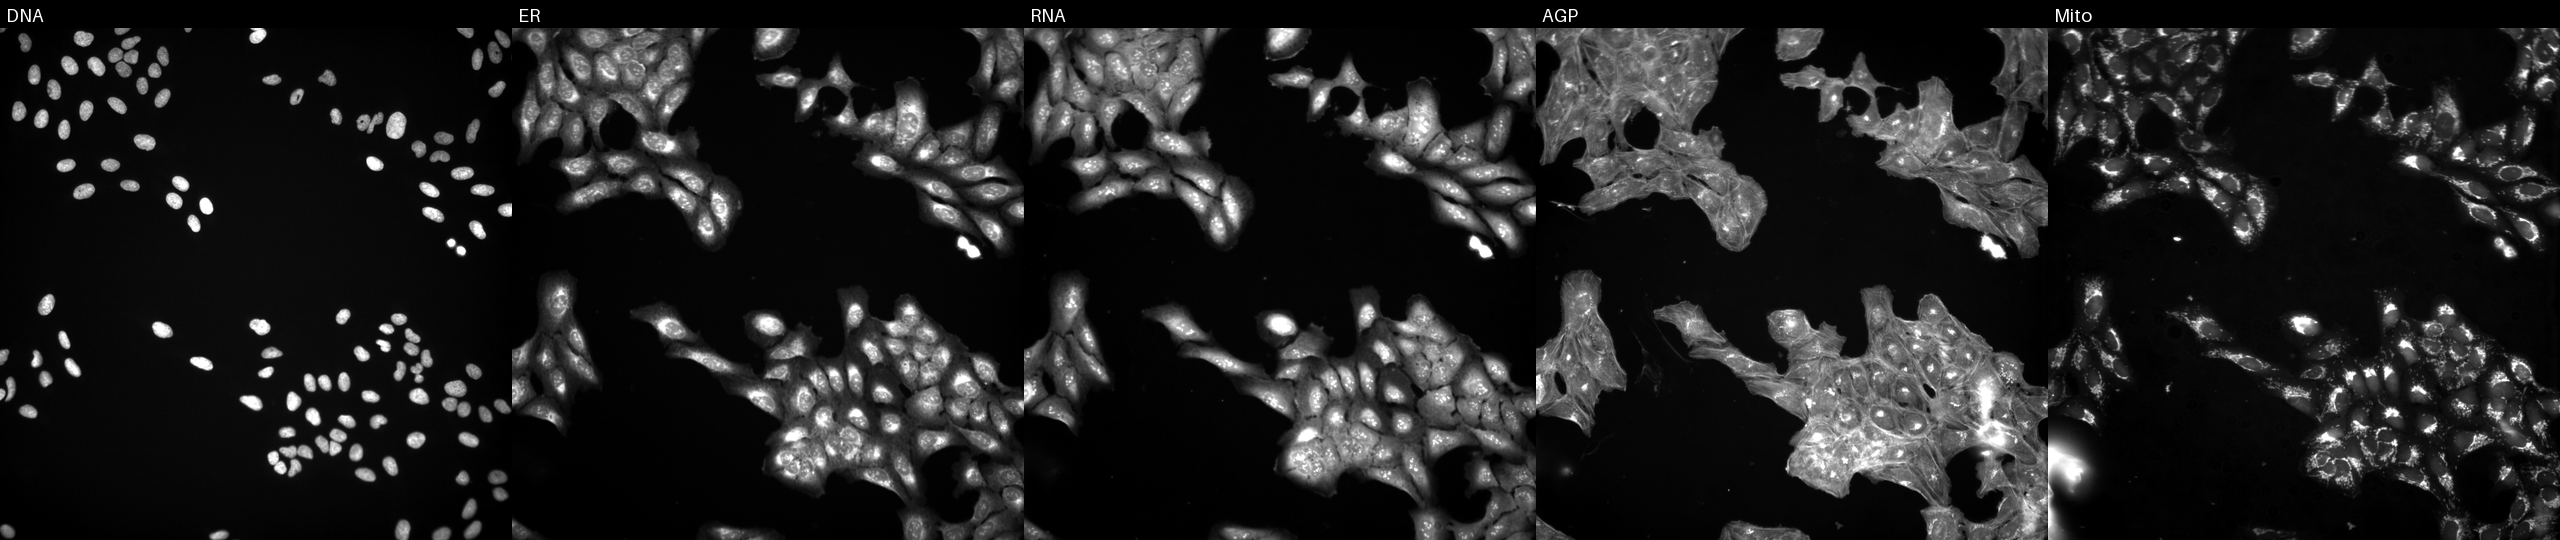
JUMP Cell Painting — TARGET2 plate. U2OS cells perturbed with a small-molecule compound (InChIKey ZESFDAKNYJQYKO-UHFFFAOYSA-N) [SMILES: N#Cc1ccc(-c2ccc(S(=O)(=O)N=c3cccc(N)[nH]3)cc2)cc1] (JUMP id JCP2022_112828). From left to right: Hoechst 33342, concanavalin A, SYTO 14, phalloidin and WGA, MitoTracker.